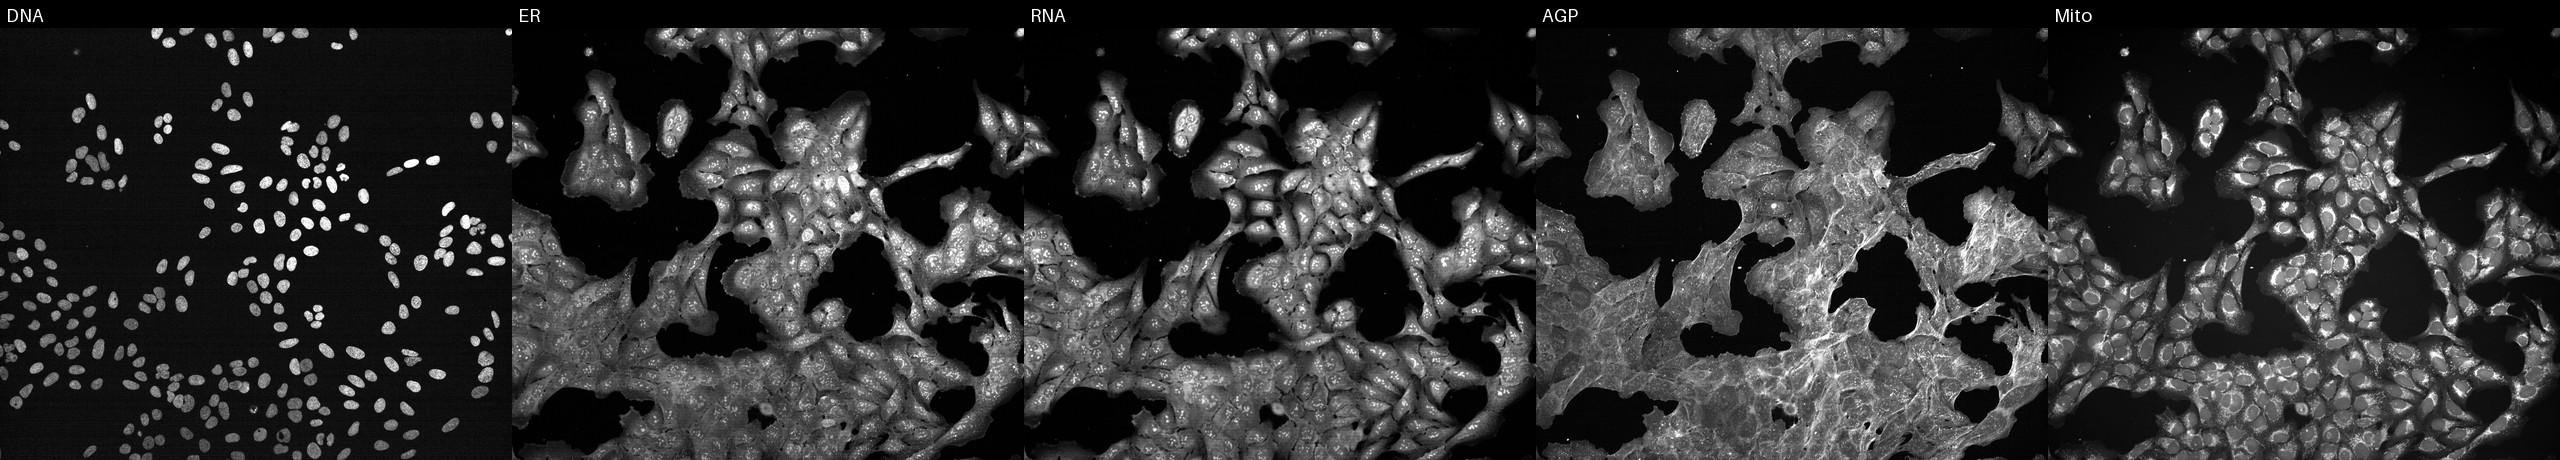
The five panels, left to right, show DNA, ER, RNA, AGP, and Mito. U2OS osteosarcoma cells perturbed with a small-molecule compound (InChIKey BYBLEWFAAKGYCD-UHFFFAOYSA-N) (JUMP id JCP2022_009419). Cell Painting assay, JUMP-CP dataset.